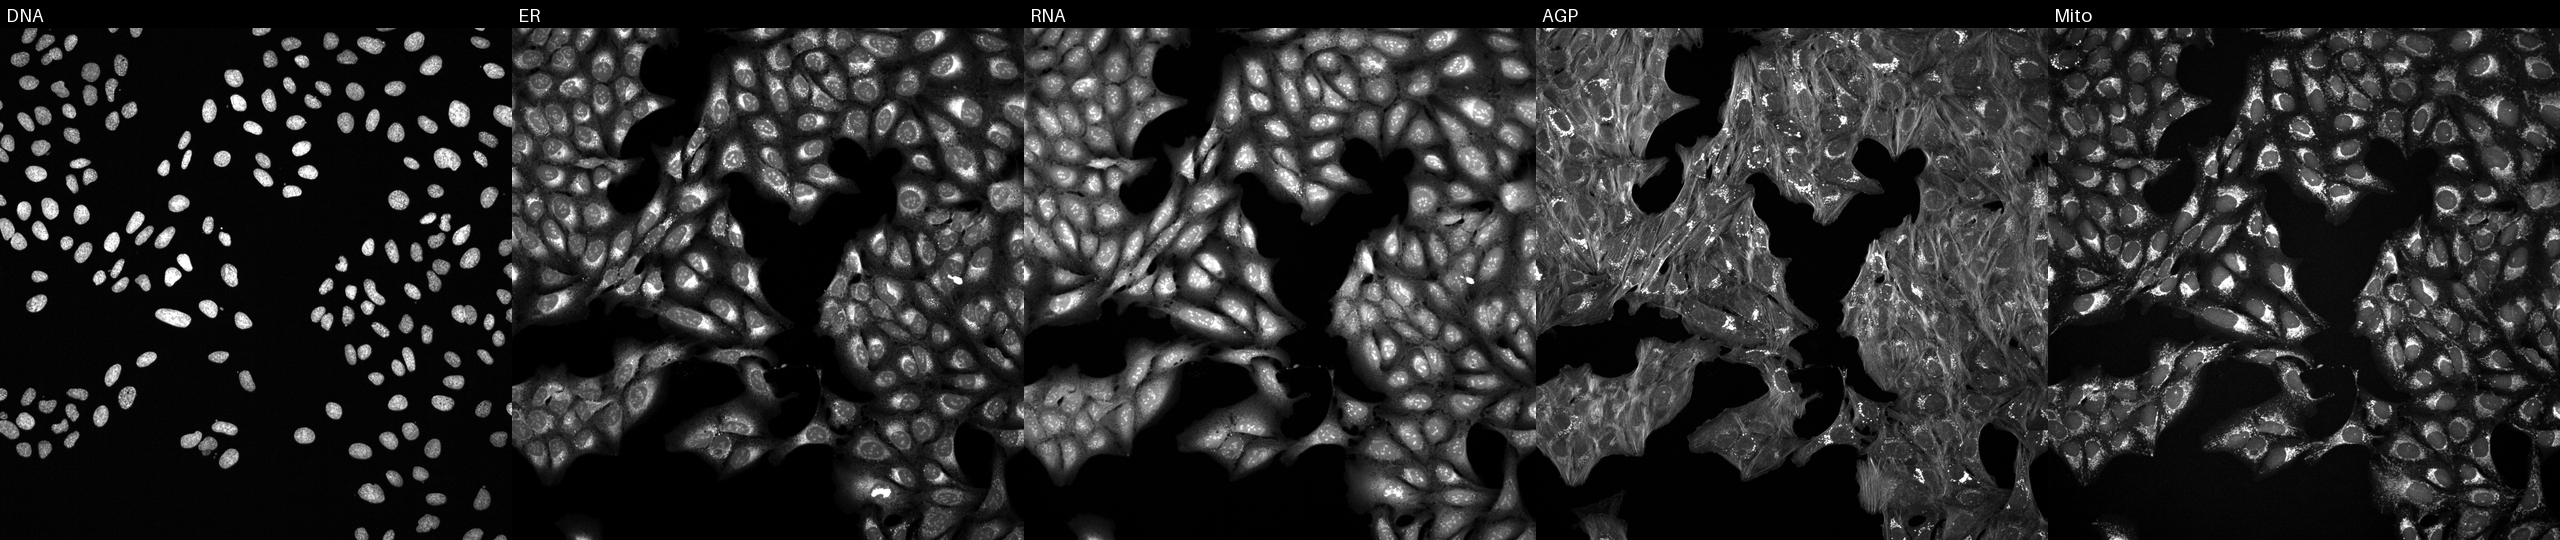
High-content fluorescence microscopy (Cell Painting). Cell line: U2OS. Perturbation: perturbed with a small-molecule compound (InChIKey ZYVXTMKTGDARKR-UHFFFAOYSA-N) (JUMP id JCP2022_116560). The five panels, left to right, show DNA (nuclei); ER (endoplasmic reticulum); RNA (nucleoli and cytoplasmic RNA); AGP (actin cytoskeleton, Golgi, and plasma membrane); Mito (mitochondria).